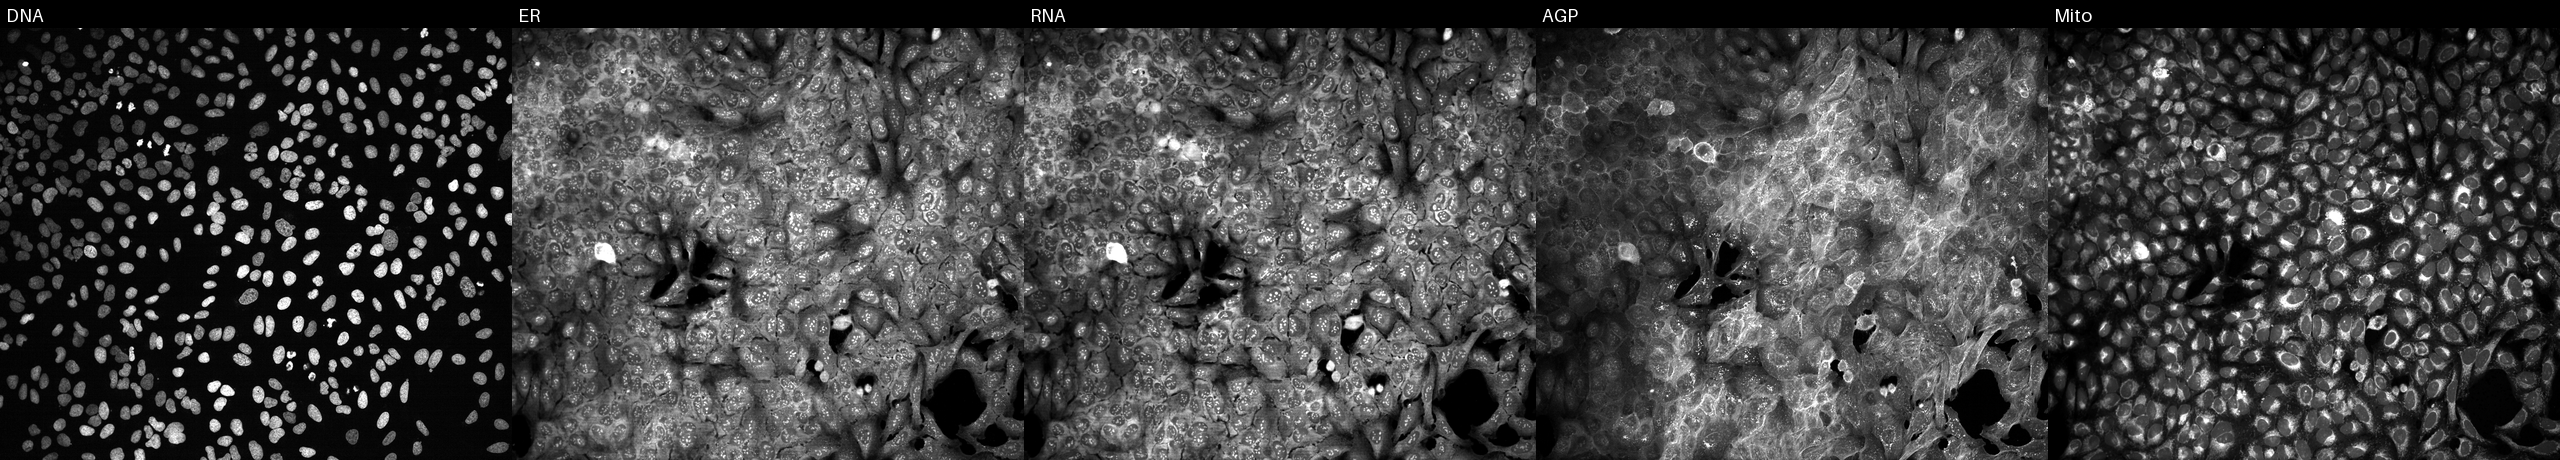
From left to right: DNA (nuclei); ER (endoplasmic reticulum); RNA (nucleoli and cytoplasmic RNA); AGP (actin cytoskeleton, Golgi, and plasma membrane); Mito (mitochondria). U2OS osteosarcoma cells following CRISPR knockout of MYT1L. Cell Painting assay, JUMP-CP dataset.